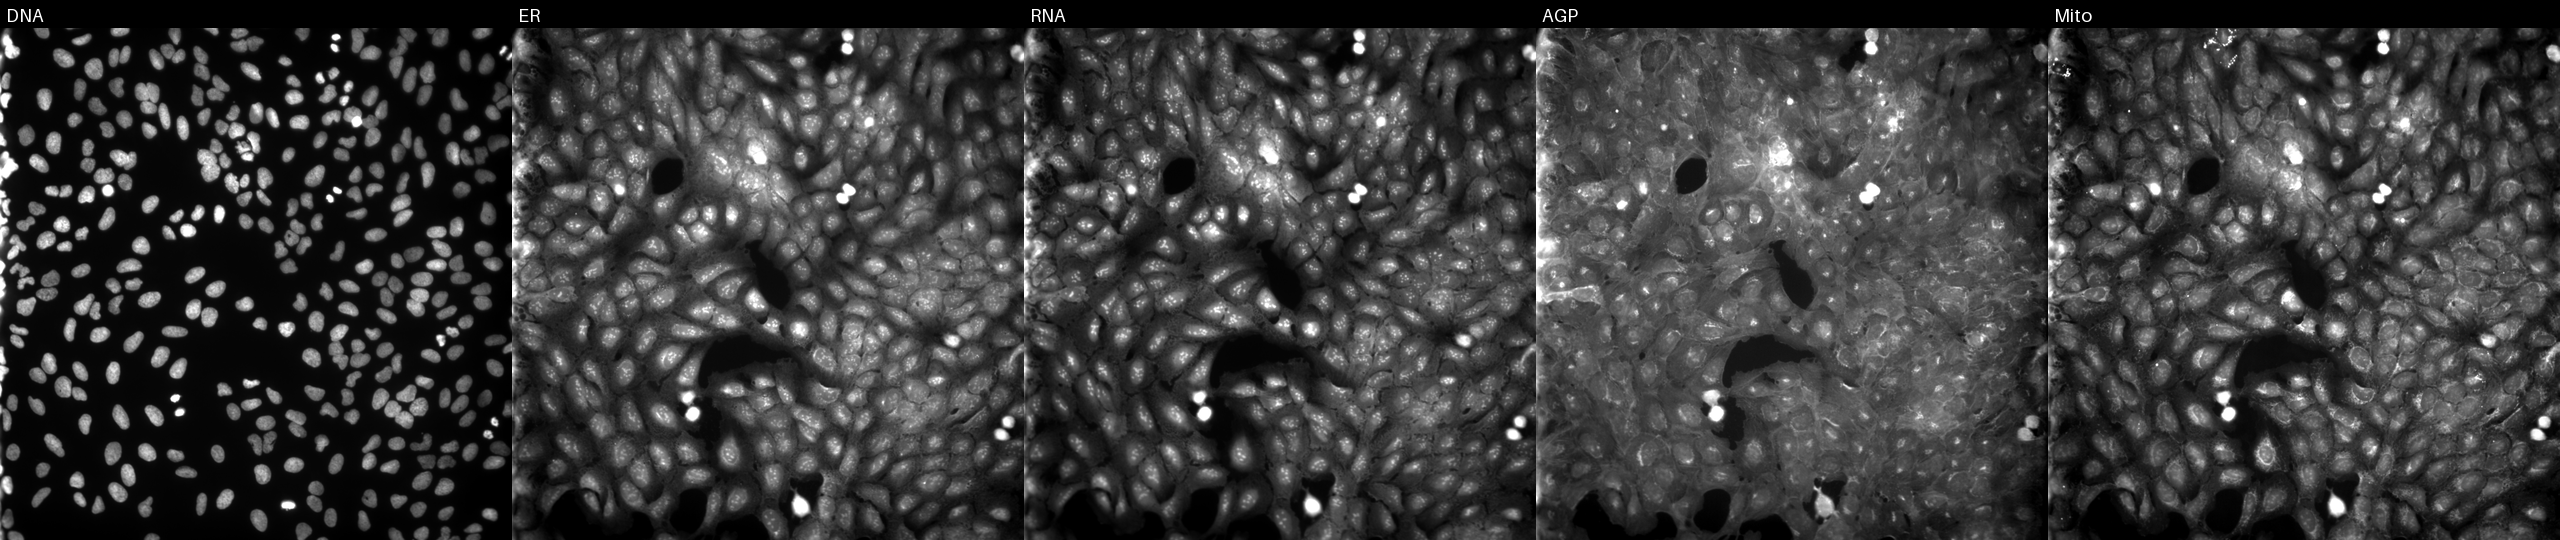
U2OS cells, Cell Painting assay, treated with a small-molecule compound (InChIKey GGWGWDRCGRSWFF-UHFFFAOYSA-N). Channels (left→right): DNA, ER, RNA, AGP, and Mito. Each panel is percentile-stretched 16-bit fluorescence.